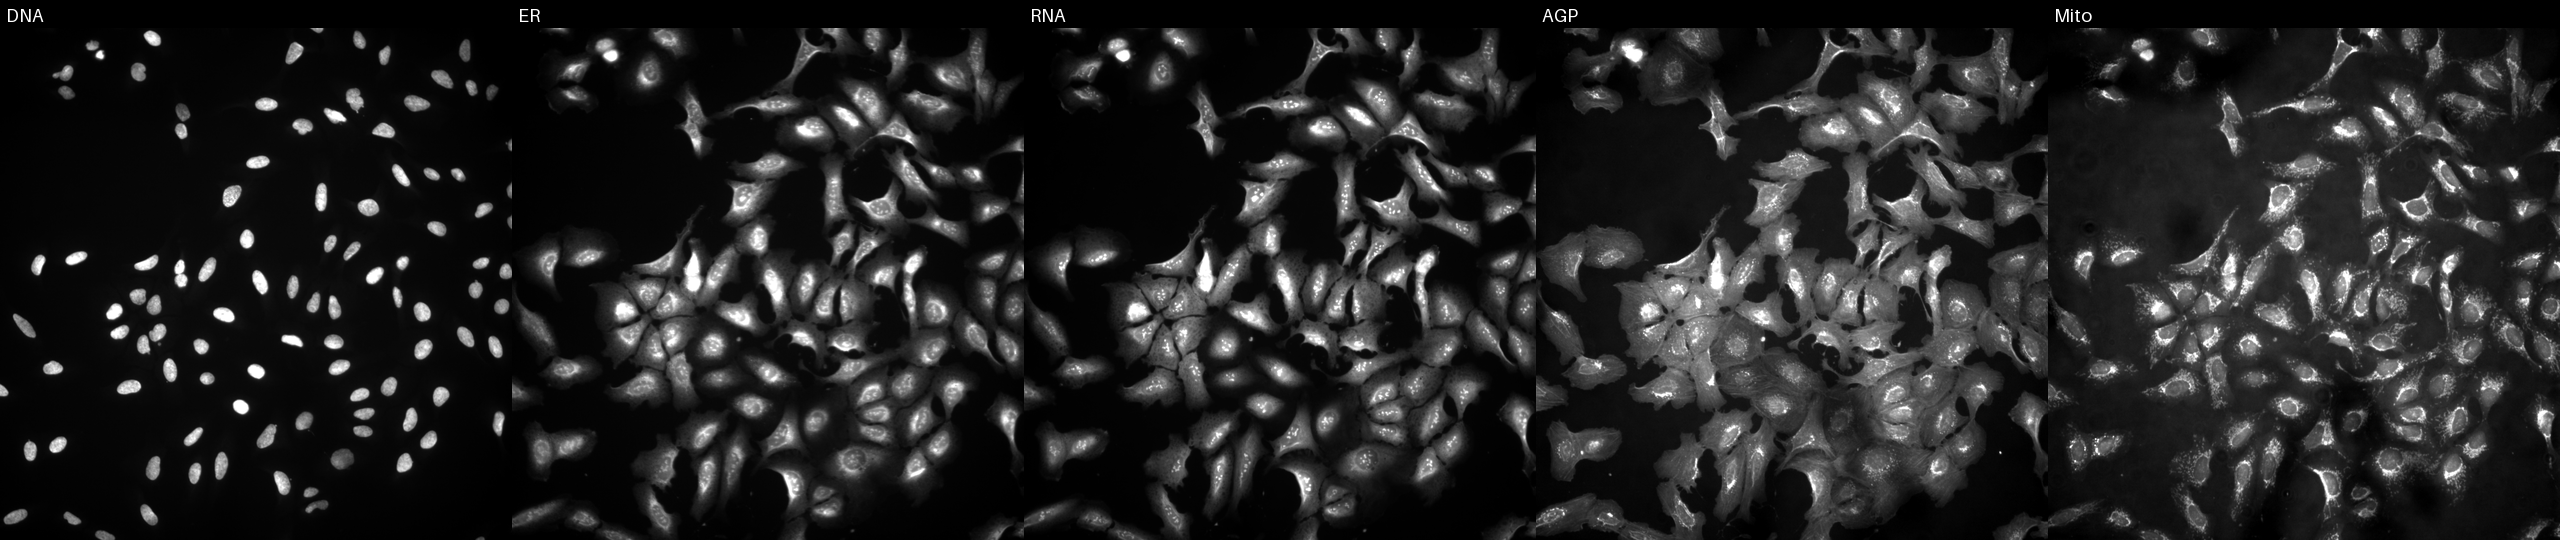
U2OS cells, Cell Painting assay, transduced with an ORF construct for PPP3R2. The five panels, left to right, show DNA, ER, RNA, AGP, and Mito. Each panel is percentile-stretched 16-bit fluorescence.